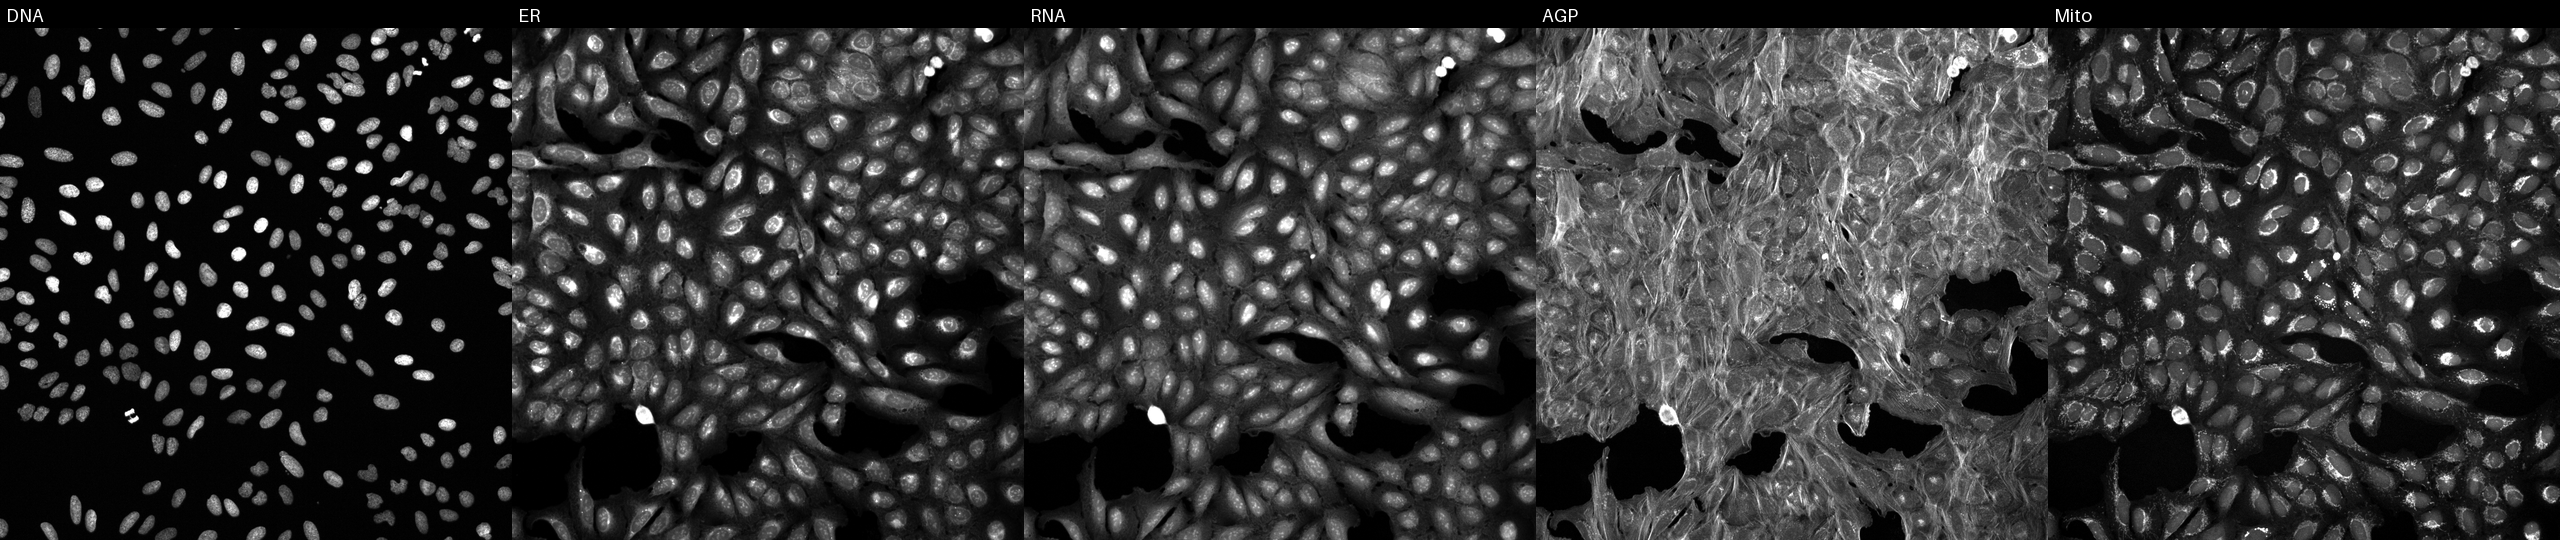
Channels (left→right): DNA (nuclei); ER (endoplasmic reticulum); RNA (nucleoli and cytoplasmic RNA); AGP (actin cytoskeleton, Golgi, and plasma membrane); Mito (mitochondria). U2OS osteosarcoma cells treated with a small-molecule compound (JUMP id JCP2022_106722). Cell Painting assay, JUMP-CP dataset.